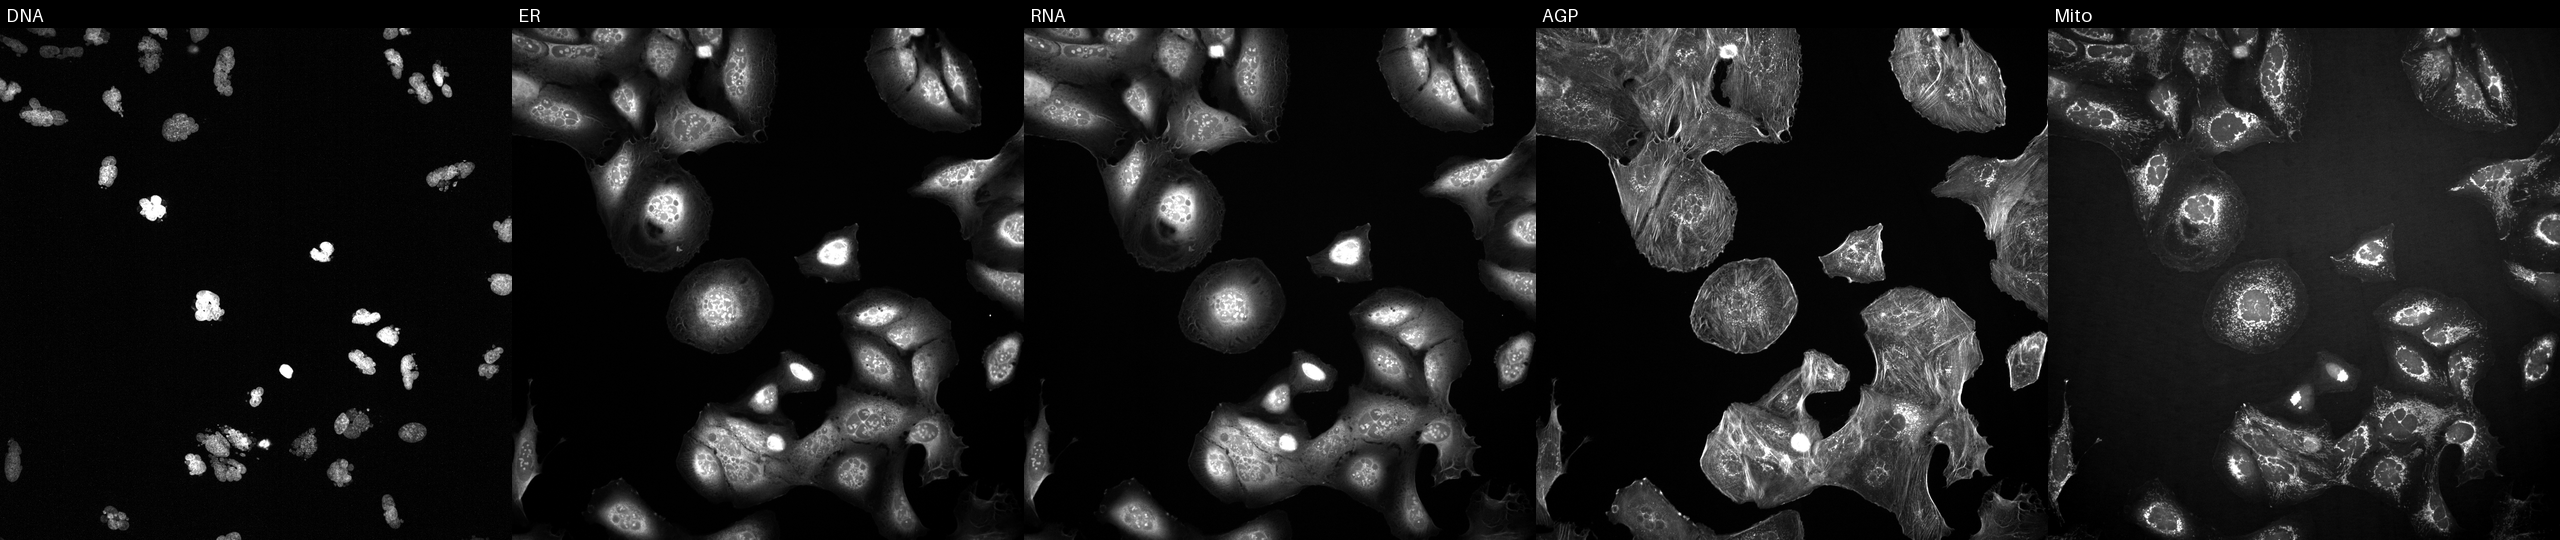
High-content fluorescence microscopy (Cell Painting). Cell line: U2OS. Perturbation: exposed to the positive-control compound AMG900. Channels (left→right): Hoechst 33342, concanavalin A, SYTO 14, phalloidin and WGA, MitoTracker.